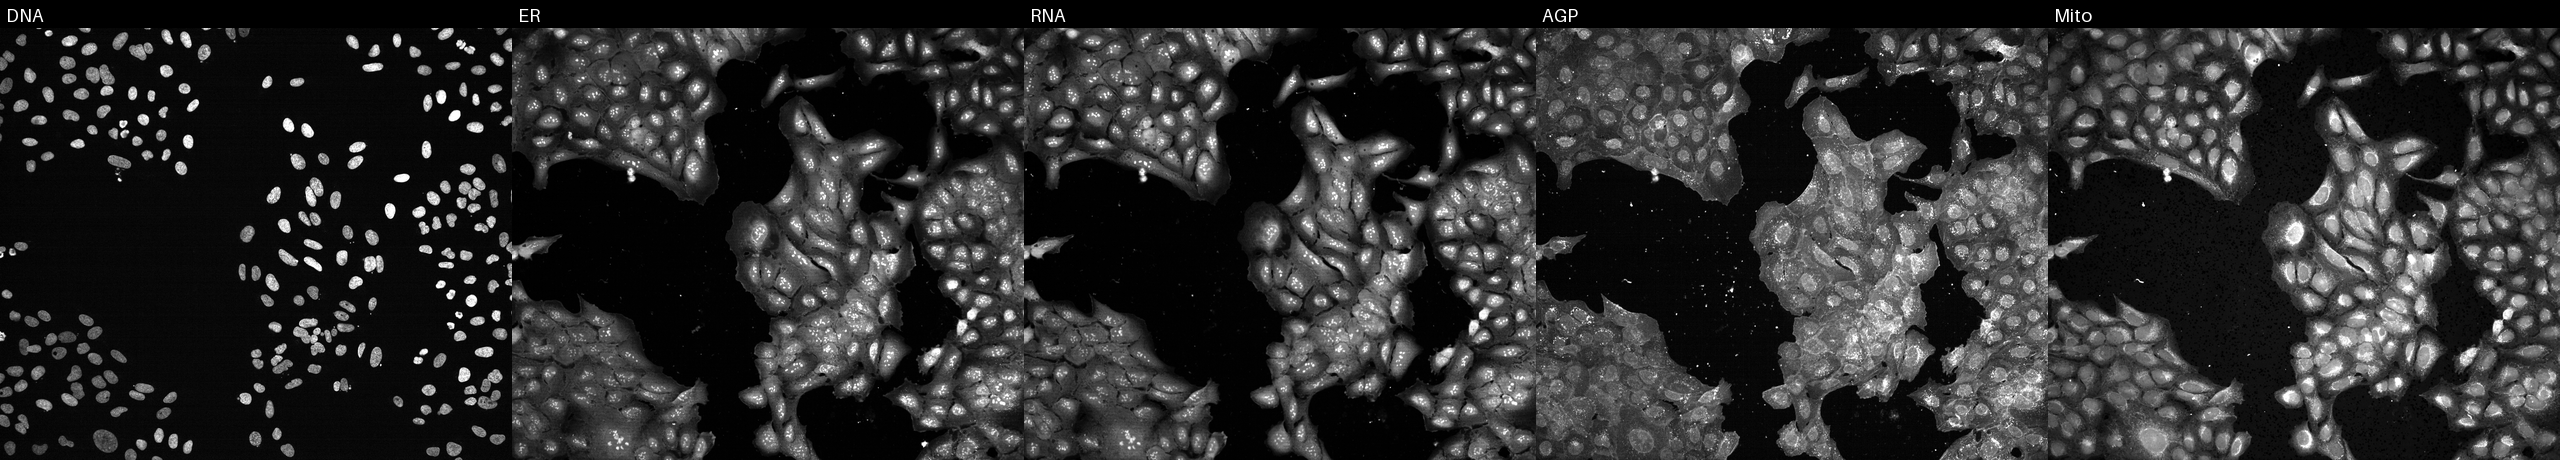
U2OS cells, Cell Painting assay, following CRISPR knockout of AREG. Channels (left→right): Hoechst 33342, concanavalin A, SYTO 14, phalloidin and WGA, MitoTracker. Each panel is percentile-stretched 16-bit fluorescence. Source 13, plate CP-CC9-R1-01, well B04.